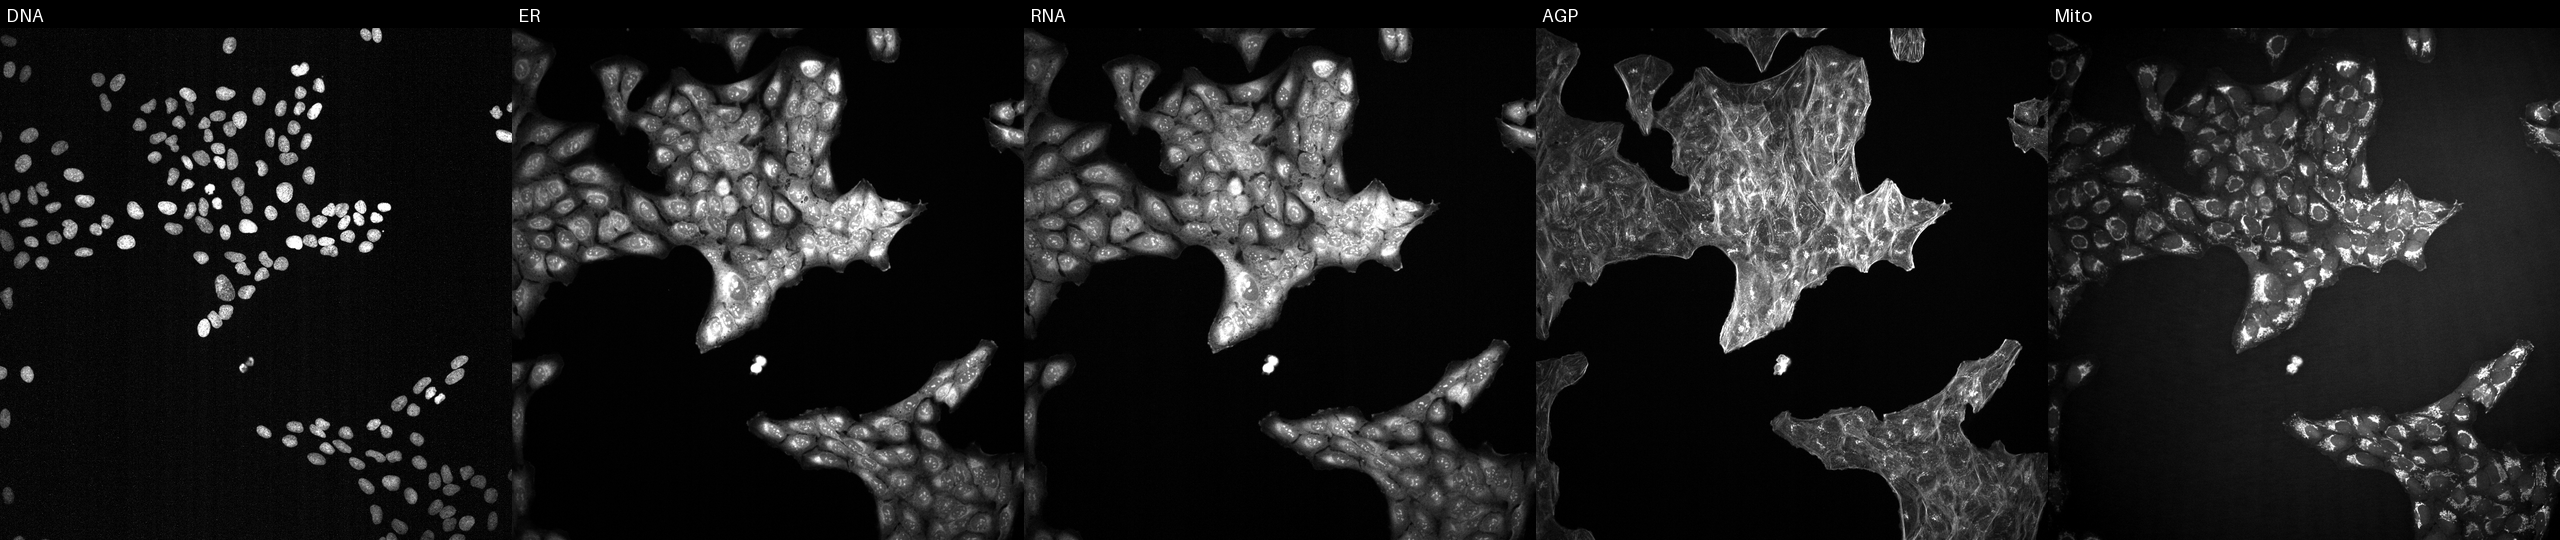
JUMP Cell Painting — TARGET2 plate. U2OS cells treated with a small-molecule compound (InChIKey OUZWUKMCLIBBOG-UHFFFAOYSA-N) (JUMP id JCP2022_066287). Panels show, left to right, DNA (nuclei); ER (endoplasmic reticulum); RNA (nucleoli and cytoplasmic RNA); AGP (actin cytoskeleton, Golgi, and plasma membrane); Mito (mitochondria). Source 2, plate 1053599503, well I24.